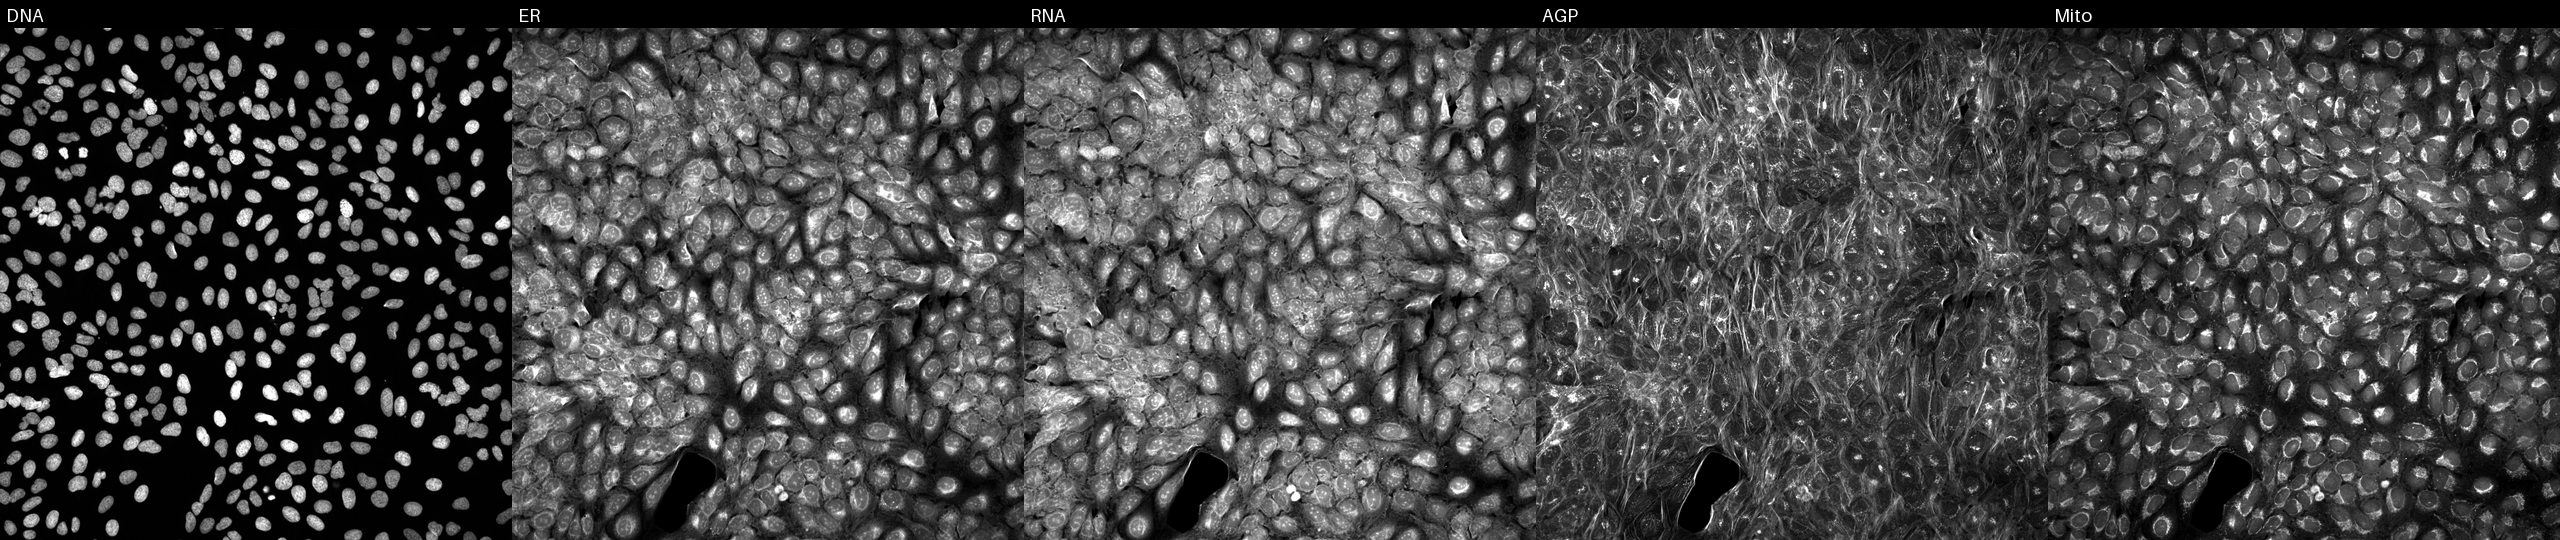
JUMP Cell Painting — TARGET2 plate. U2OS cells treated with a small-molecule compound (InChIKey CEUORZQYGODEFX-UHFFFAOYSA-N). Channels (left→right): Hoechst 33342, concanavalin A, SYTO 14, phalloidin and WGA, MitoTracker. Source 5, plate ACPJUM032, well P13.